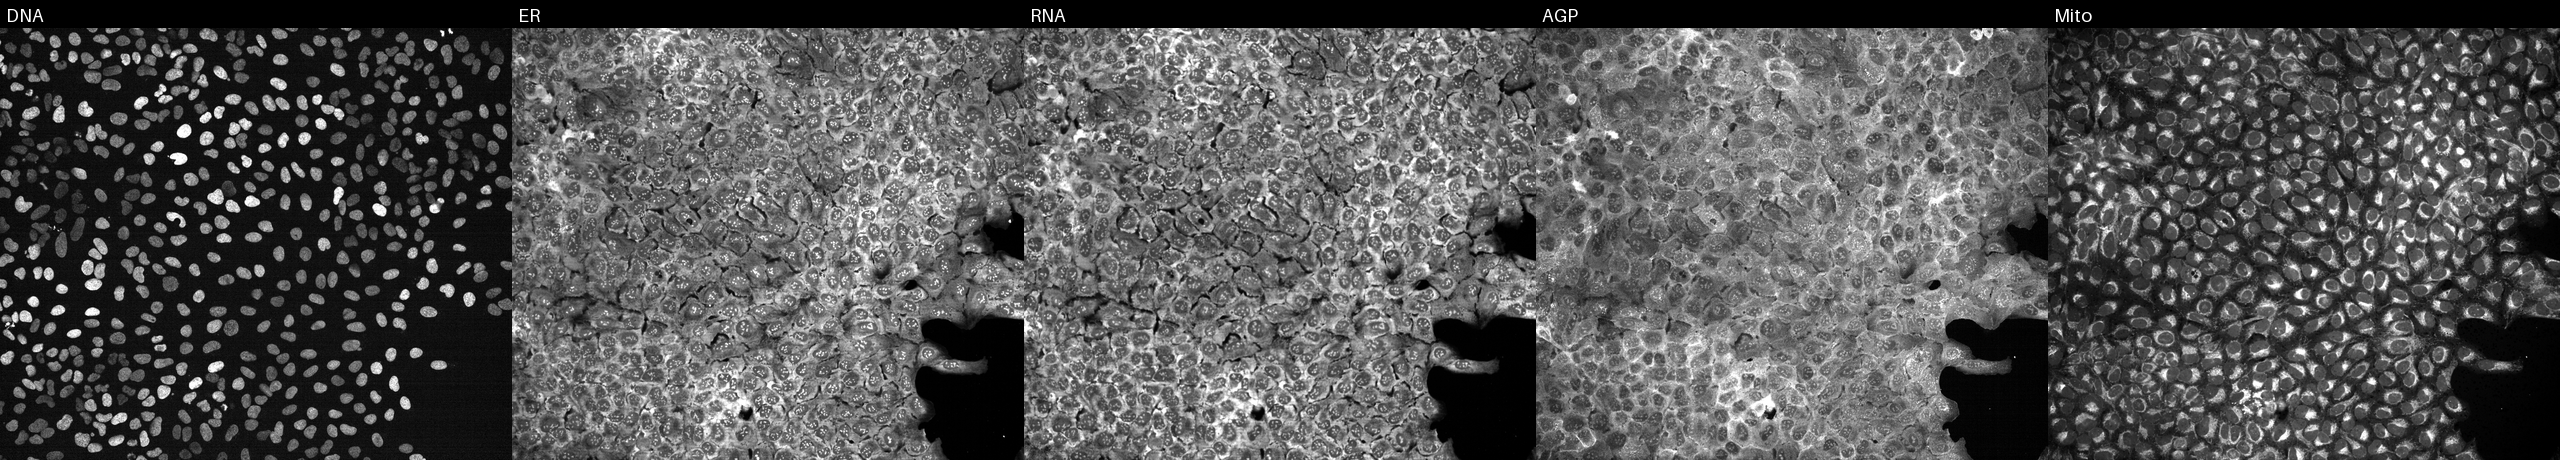
High-content fluorescence microscopy (Cell Painting). Cell line: U2OS. Perturbation: with CMBL knocked out by CRISPR (JUMP id JCP2022_801402). The five panels, left to right, show DNA, ER, RNA, AGP, and Mito. Source 13, plate CP-CC9-R4-03, well F21.